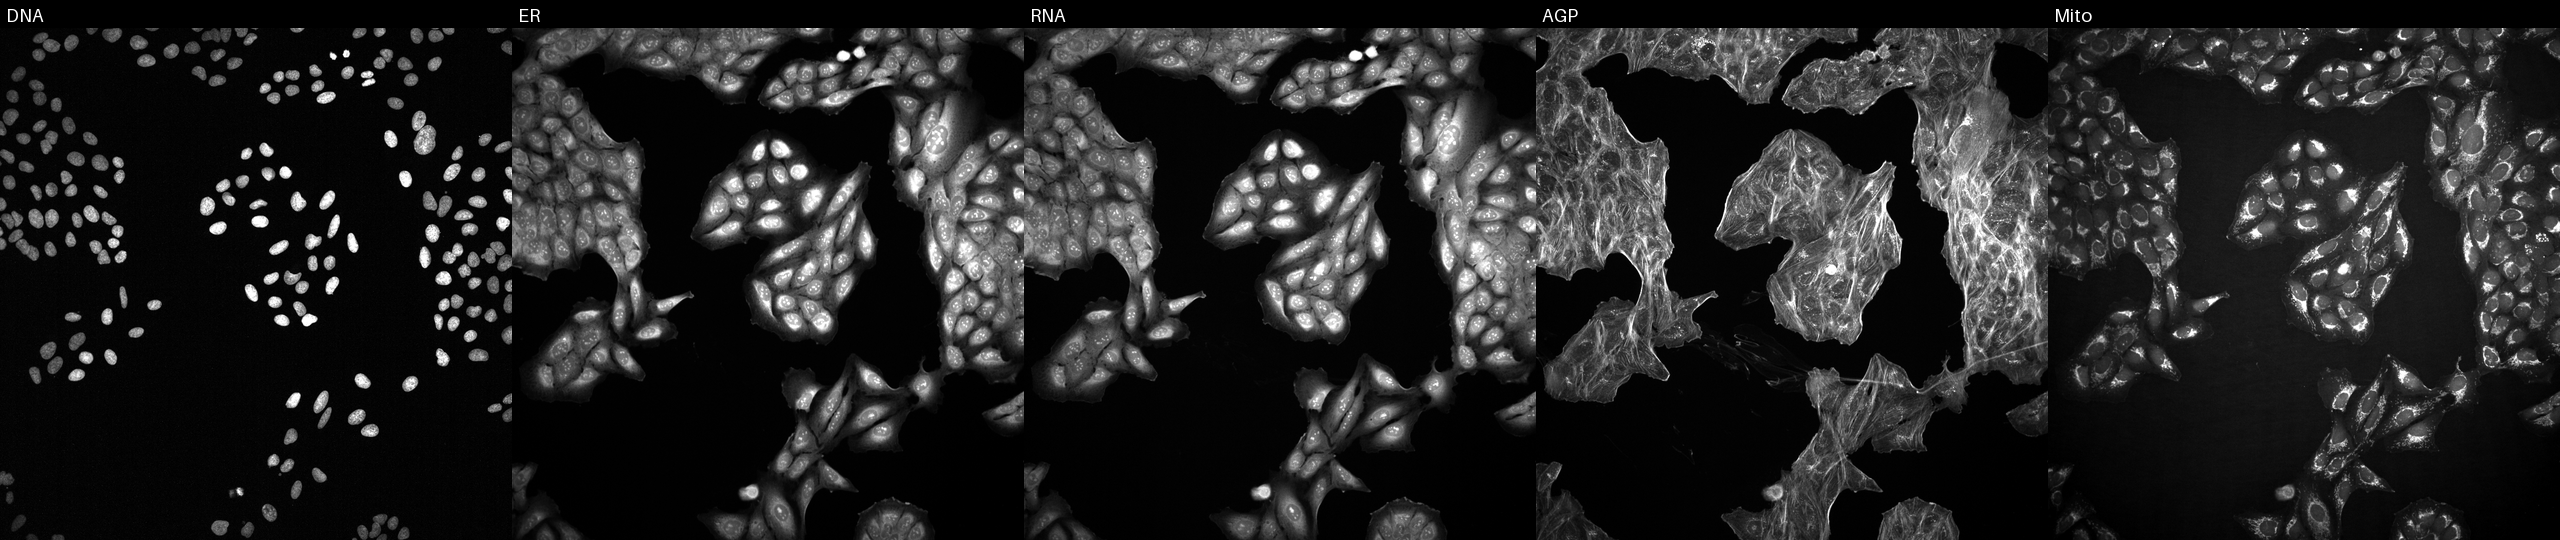
JUMP Cell Painting — COMPOUND plate. U2OS cells treated with a small-molecule compound (InChIKey NGWRWFRPLXZCLD-UHFFFAOYSA-N). Channels (left→right): DNA (nuclei); ER (endoplasmic reticulum); RNA (nucleoli and cytoplasmic RNA); AGP (actin cytoskeleton, Golgi, and plasma membrane); Mito (mitochondria). Source 2, plate 1053601763, well I05.